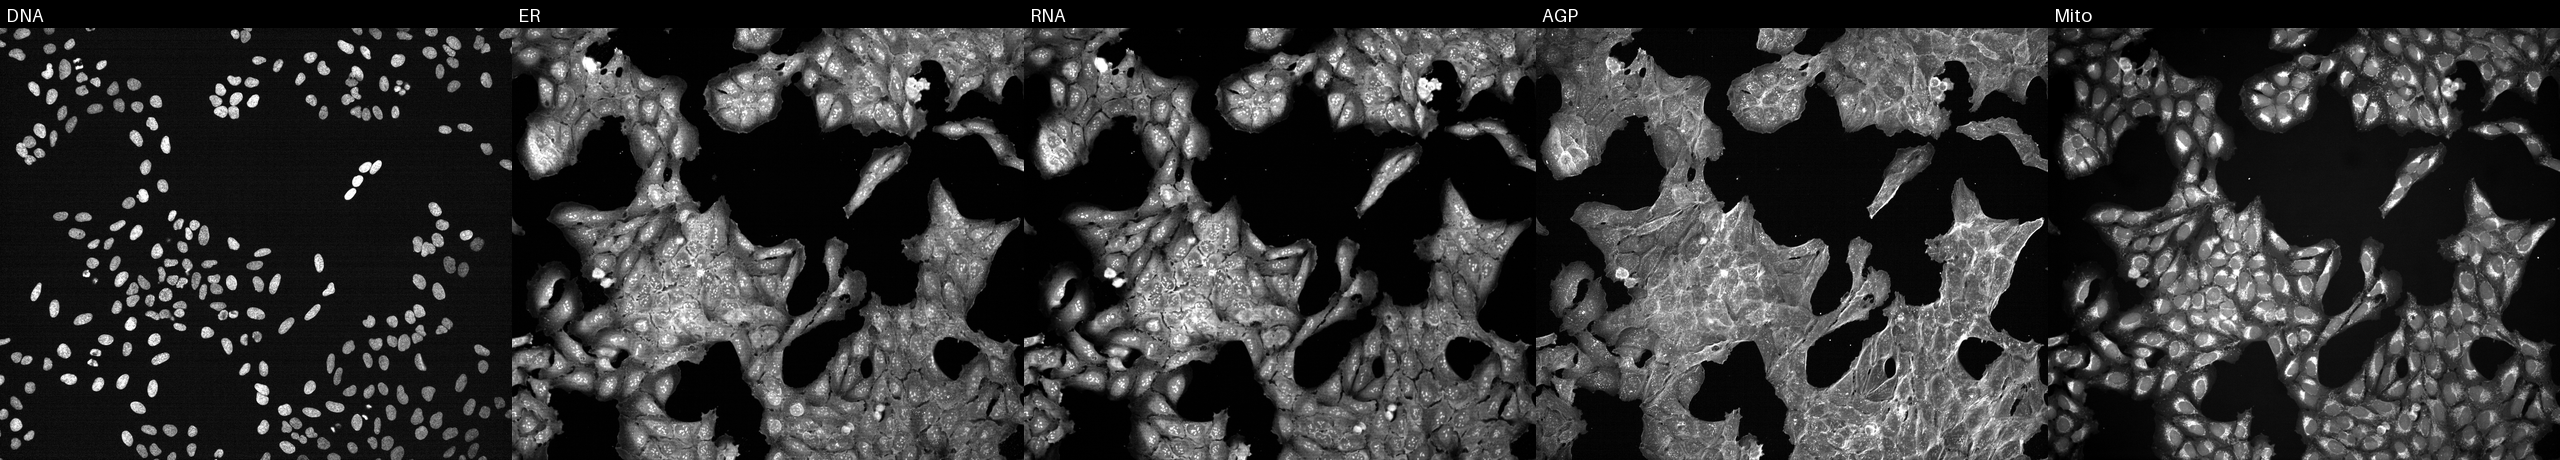
U2OS cells, Cell Painting assay, exposed to DMSO alone as a negative control (JUMP id JCP2022_033924). The five panels, left to right, show Hoechst 33342, concanavalin A, SYTO 14, phalloidin and WGA, MitoTracker. Each panel is percentile-stretched 16-bit fluorescence.